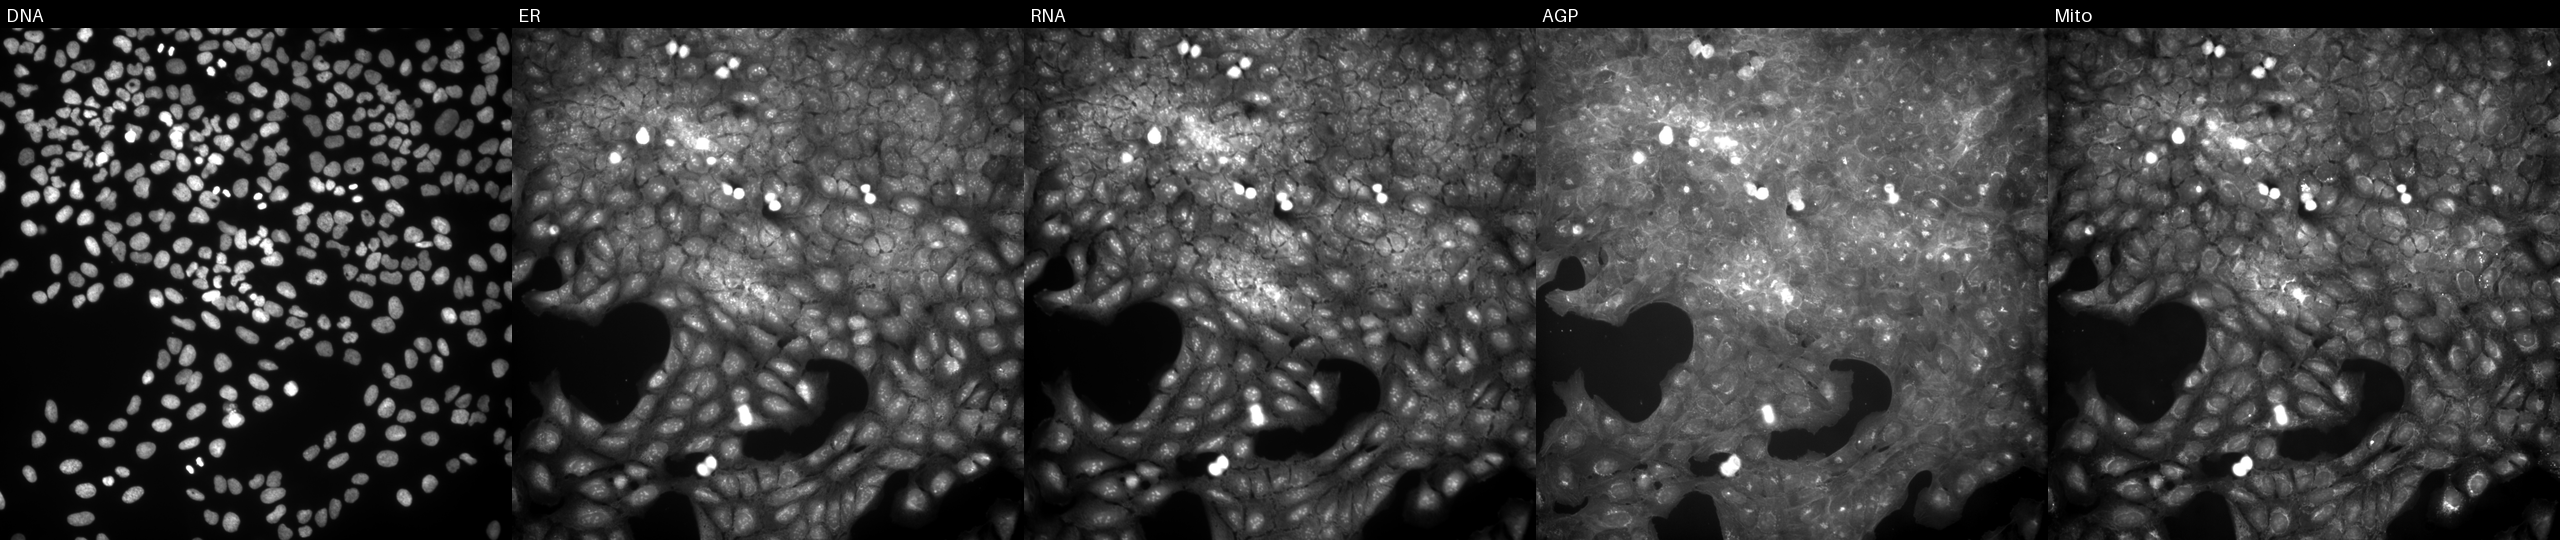
U2OS cells, Cell Painting assay, treated with a small-molecule compound (InChIKey SFPOZDNMRSUUFC-UHFFFAOYSA-N). Panels show, left to right, DNA, ER, RNA, AGP, and Mito. Each panel is percentile-stretched 16-bit fluorescence.